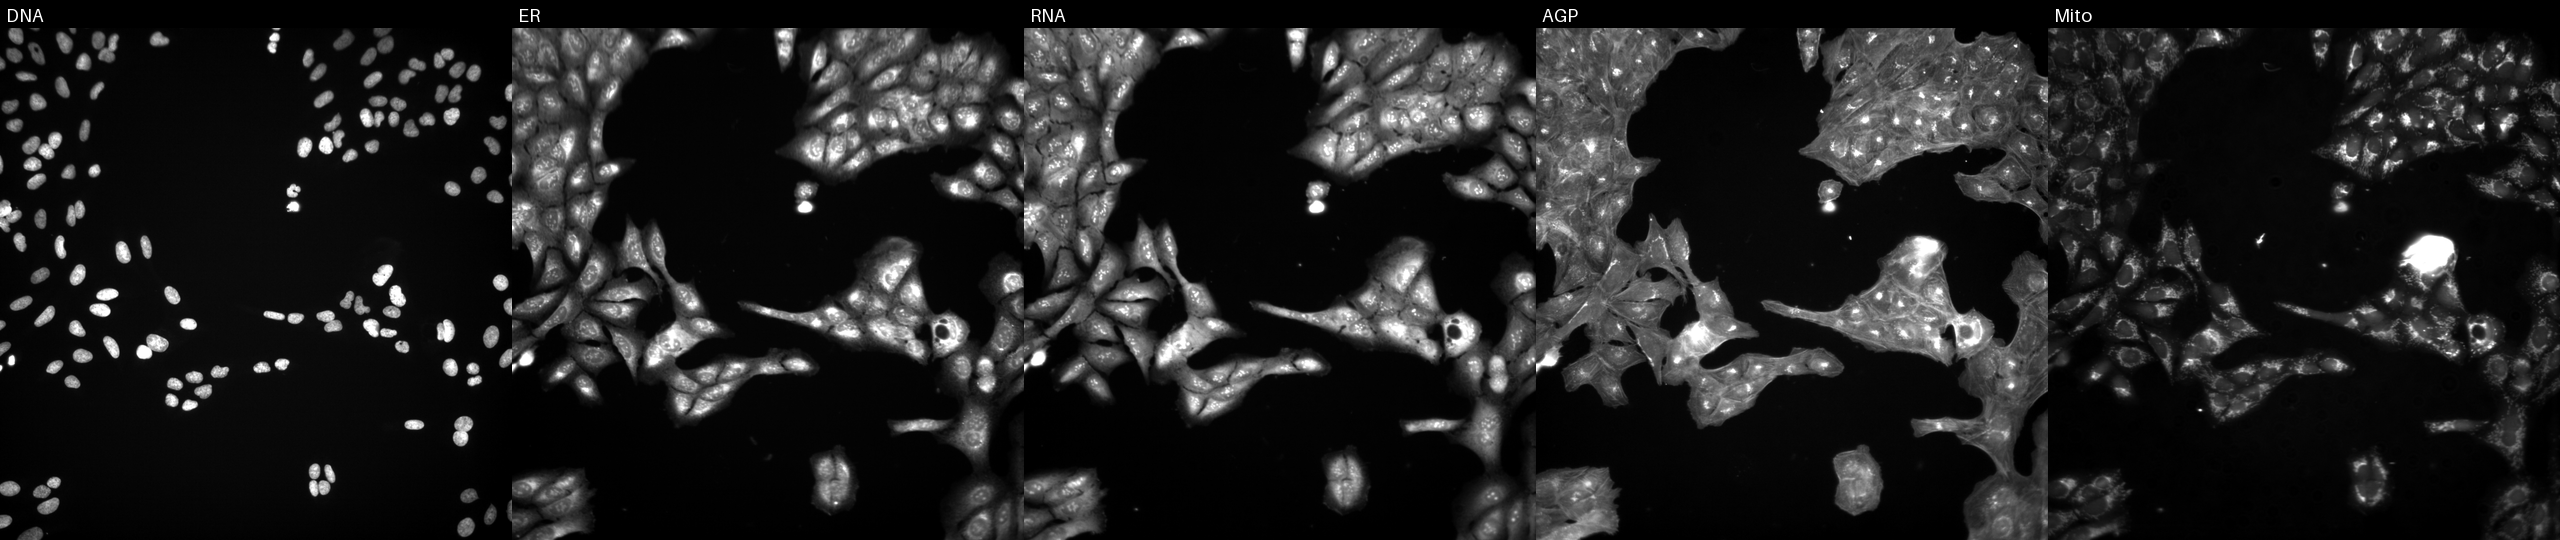
High-content fluorescence microscopy (Cell Painting). Cell line: U2OS. Perturbation: untreated (empty-well control) (JUMP id JCP2022_999999). Panels show, left to right, Hoechst 33342, concanavalin A, SYTO 14, phalloidin and WGA, MitoTracker. Source 3, plate BR5867b3, well A20.